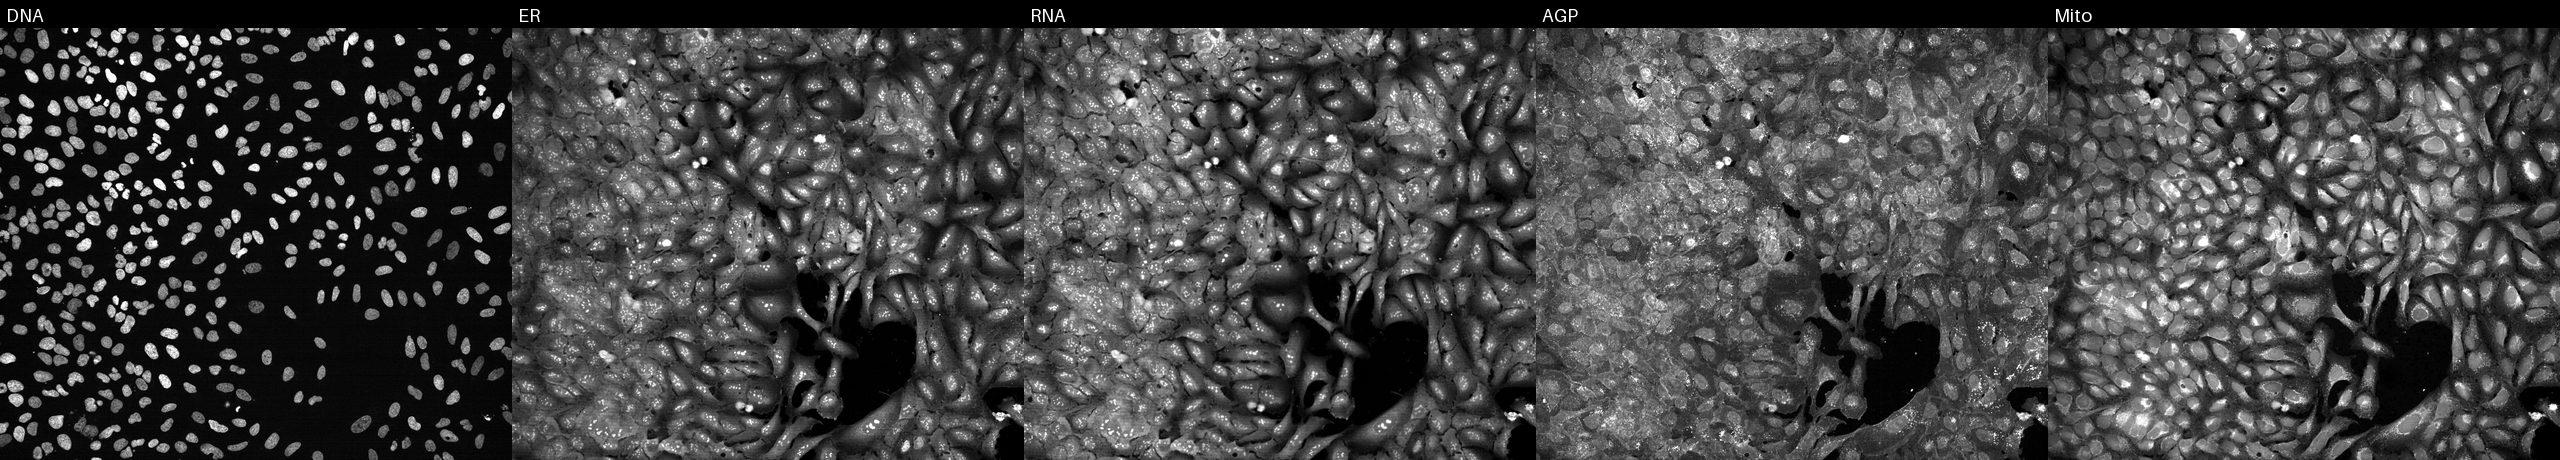
Five-channel Cell Painting image of U2OS cells CRISPR-edited to disrupt DHRS11. The five panels, left to right, show DNA, ER, RNA, AGP, and Mito. Source 13, plate CP-CC9-R1-02, well C09.